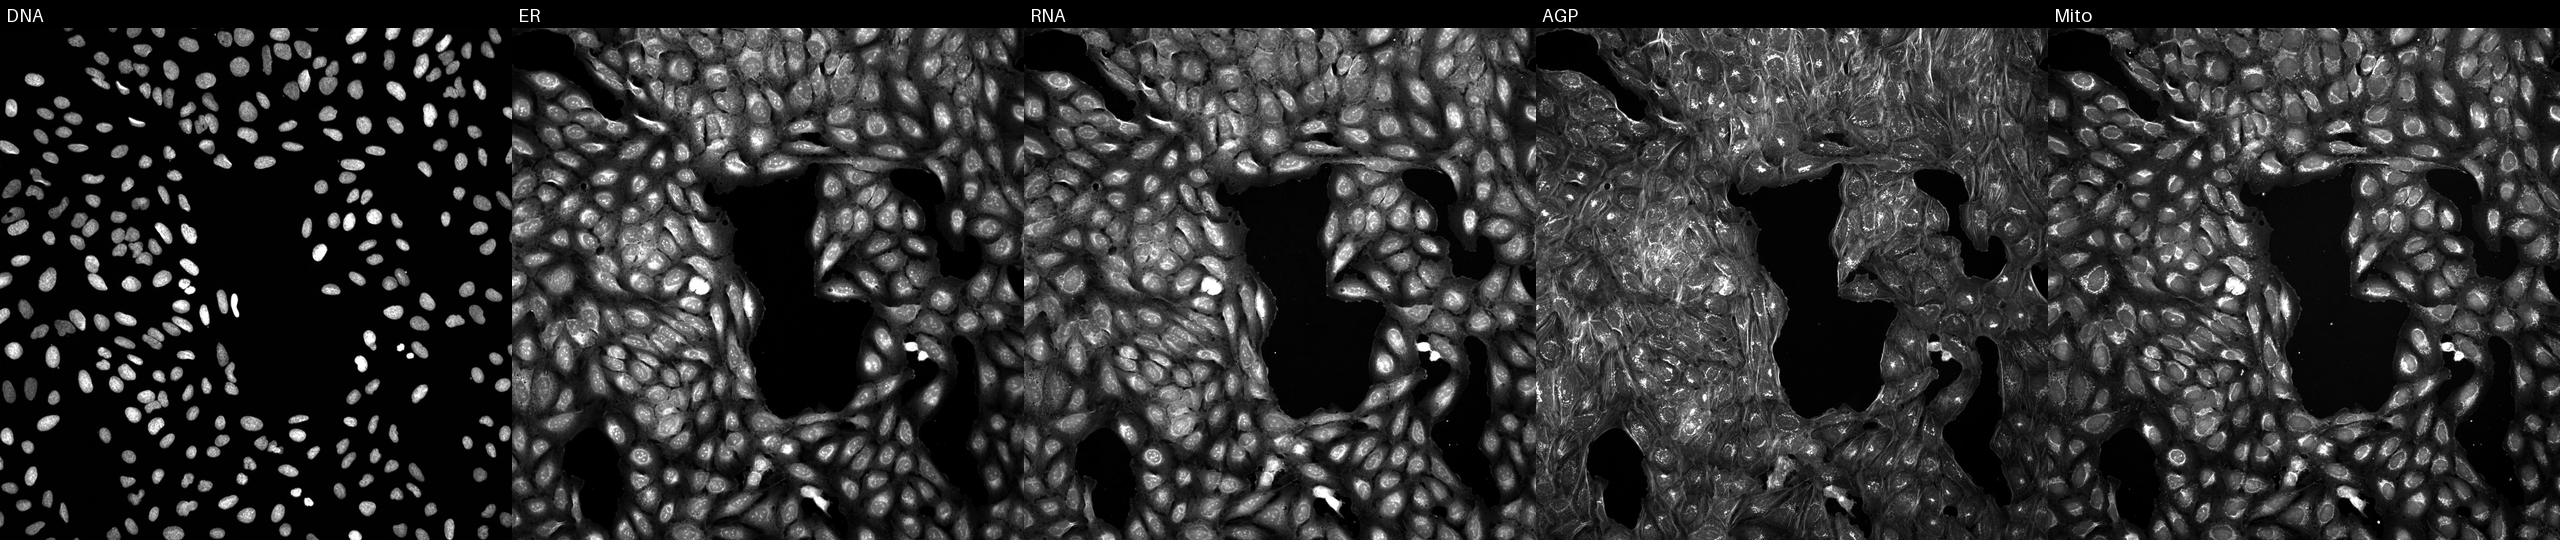
U2OS cells, Cell Painting assay, treated with a small-molecule compound (JUMP id JCP2022_004419). From left to right: DNA, ER, RNA, AGP, and Mito. Each panel is percentile-stretched 16-bit fluorescence. Source 5, plate APTJUM106, well C20.